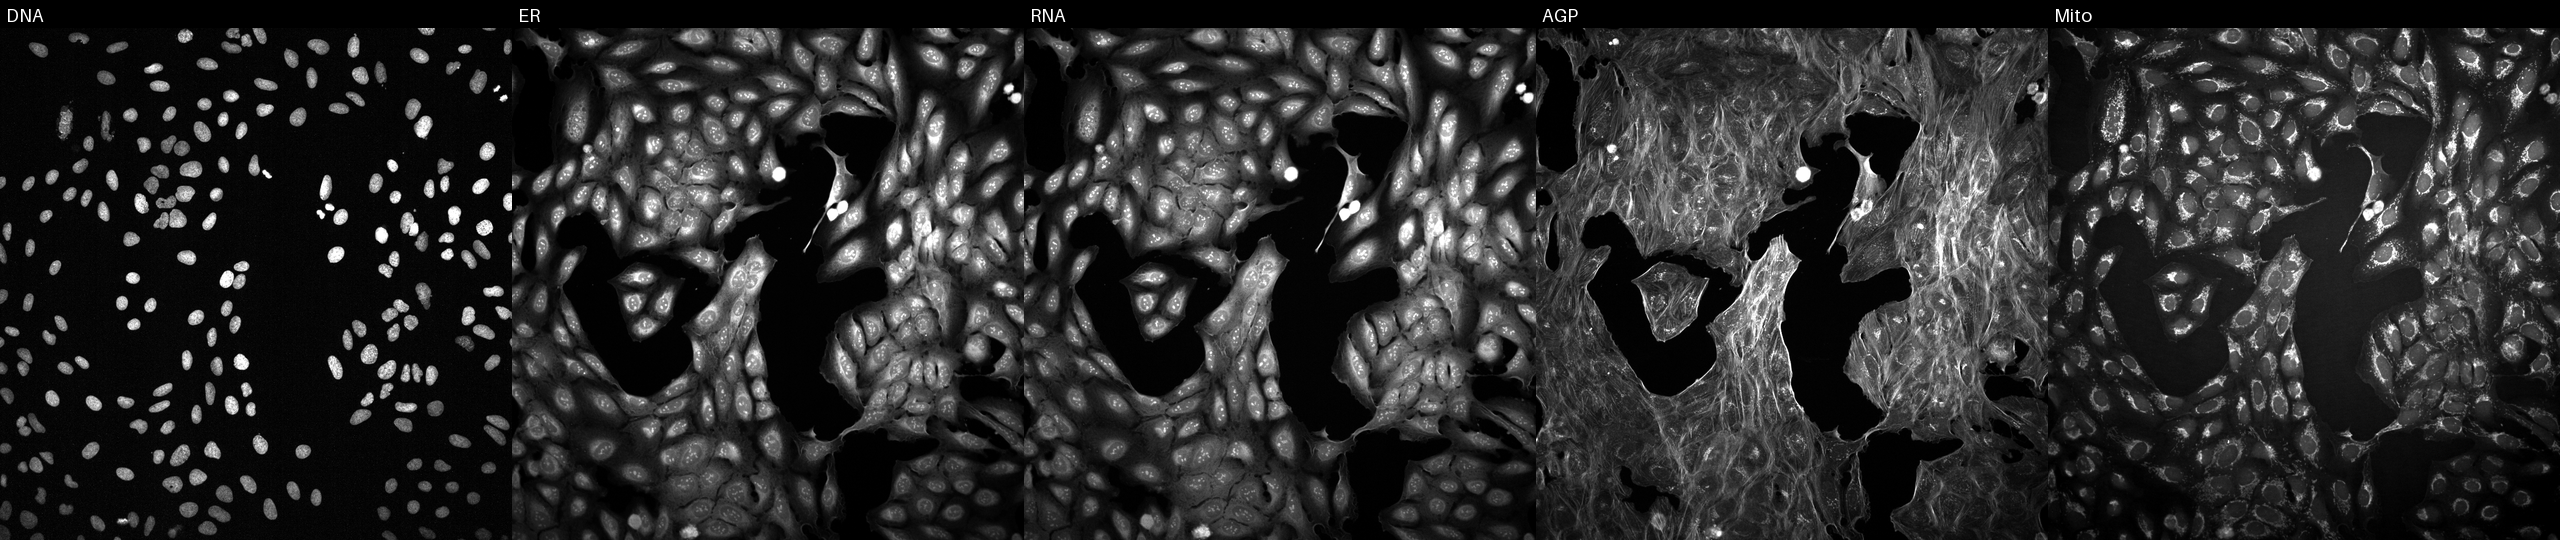
This image strip shows the five Cell Painting channels for a single field of U2OS cells treated with a small-molecule compound (InChIKey AUMHDRMJJNZTPB-UHFFFAOYSA-N) (JUMP id JCP2022_003951). Channels (left→right): DNA, ER, RNA, AGP, and Mito. Source 2, plate 1053600674, well N09.